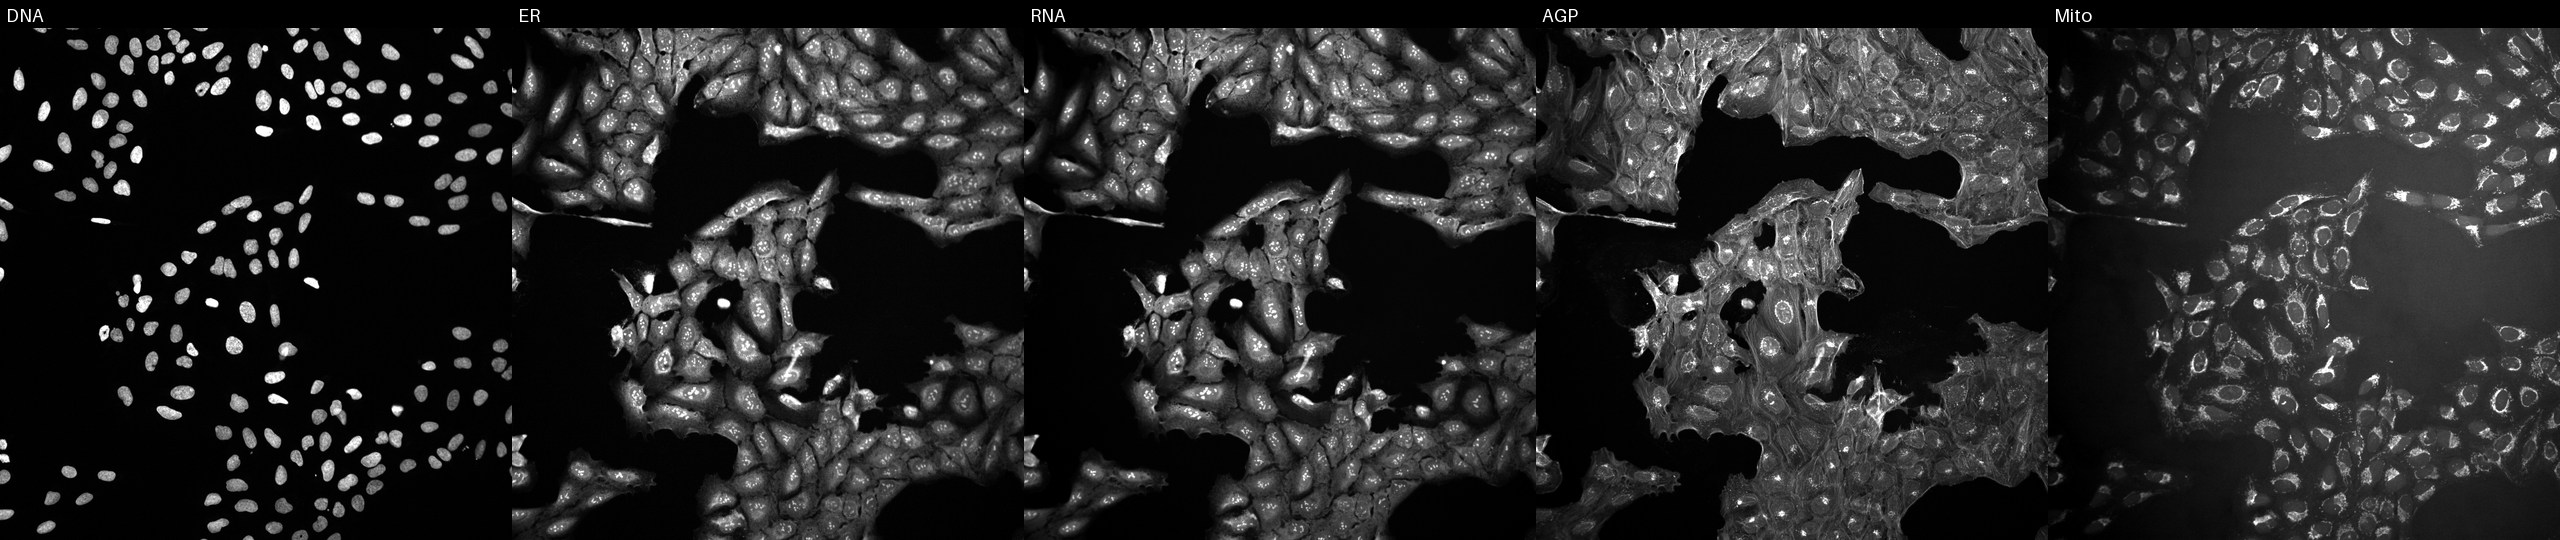
High-content fluorescence microscopy (Cell Painting). Cell line: U2OS. Perturbation: exposed to a small-molecule compound (JUMP id JCP2022_114230). Channels (left→right): DNA, ER, RNA, AGP, and Mito.